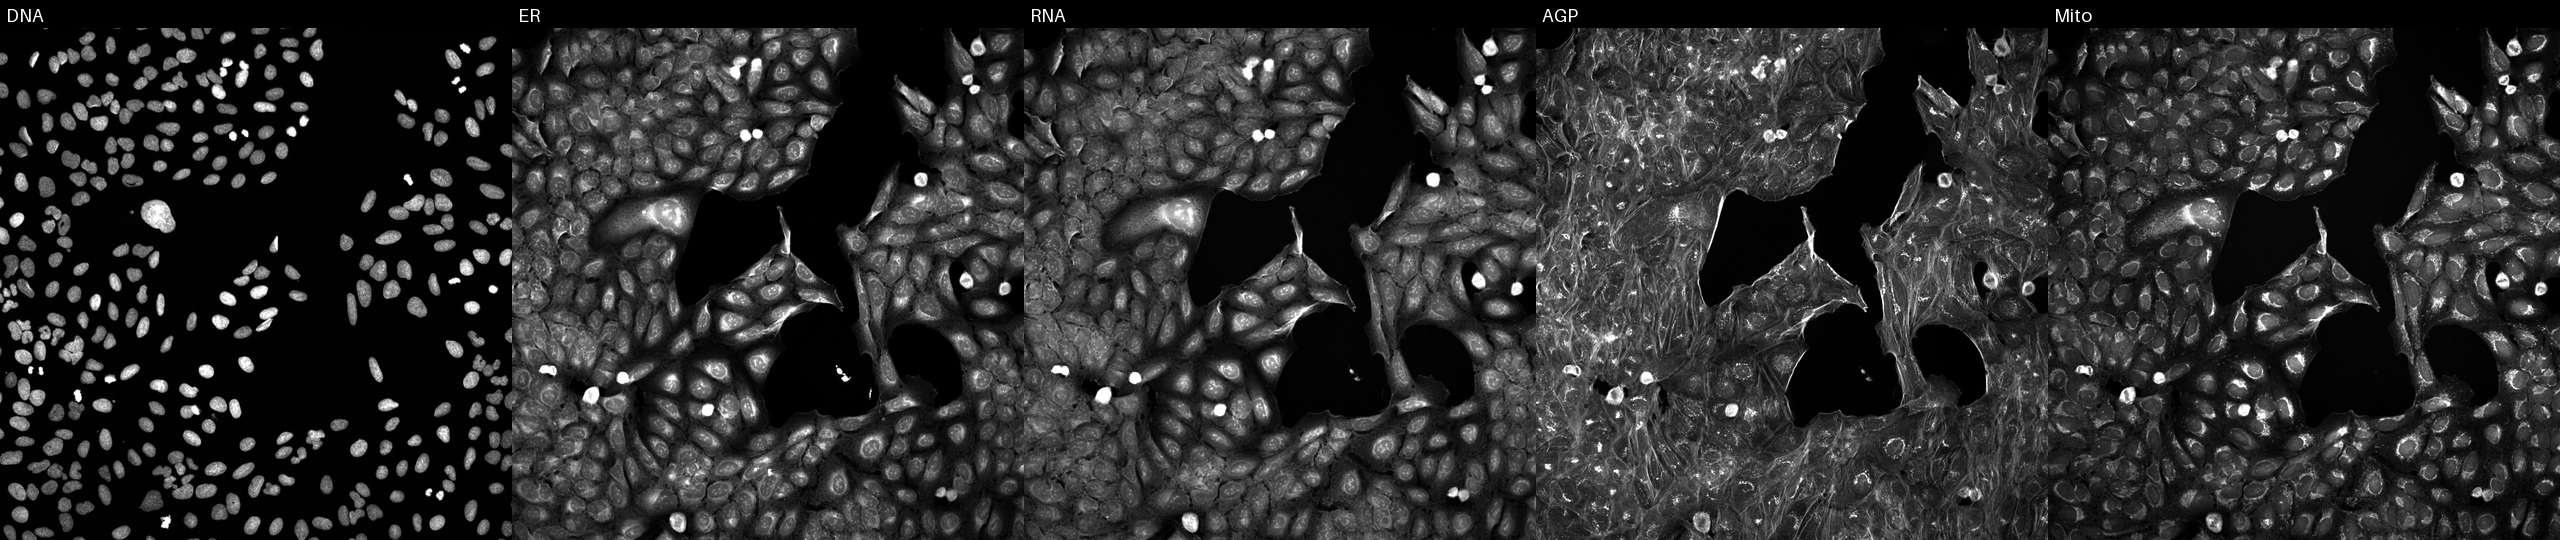
U2OS cells, Cell Painting assay, exposed to DMSO alone as a negative control (JUMP id JCP2022_033924). The five panels, left to right, show DNA (nuclei); ER (endoplasmic reticulum); RNA (nucleoli and cytoplasmic RNA); AGP (actin cytoskeleton, Golgi, and plasma membrane); Mito (mitochondria). Each panel is percentile-stretched 16-bit fluorescence. Source 5, plate ACPJUM012, well E23.